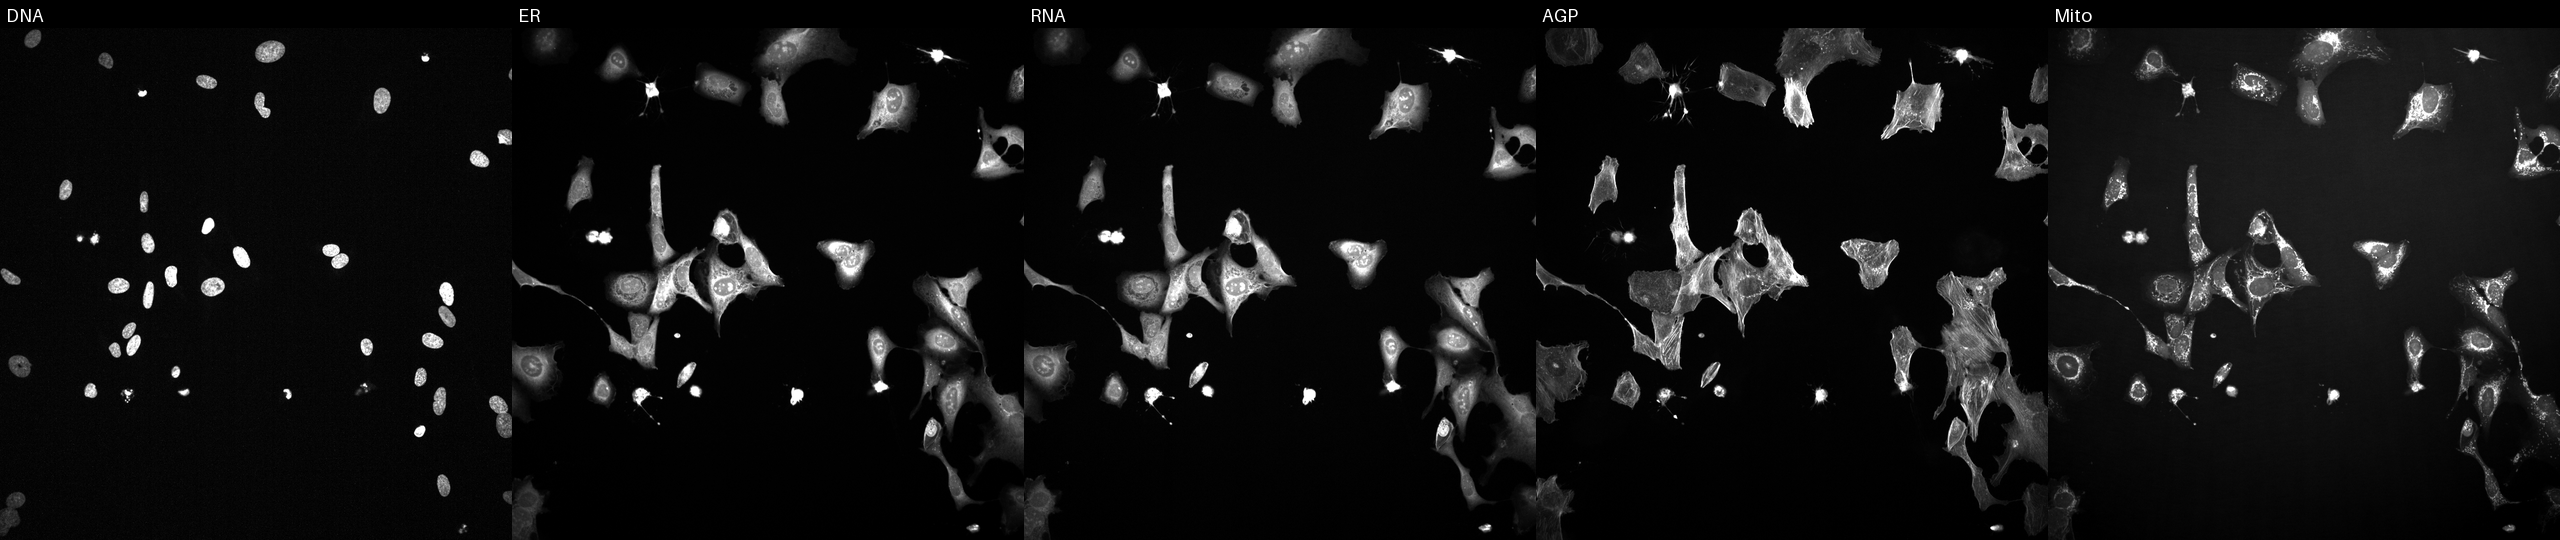
Five-channel Cell Painting image of U2OS cells treated with a small-molecule compound (InChIKey HUXYBQXJVXOMKX-UHFFFAOYSA-N) [SMILES: CC(C)CC(=O)N=c1[nH][nH]c2c1CN(C(=O)C1CCN(C)CC1)C2(C)C]. Channels (left→right): Hoechst 33342, concanavalin A, SYTO 14, phalloidin and WGA, MitoTracker. Source 2, plate 1053597936, well D05.